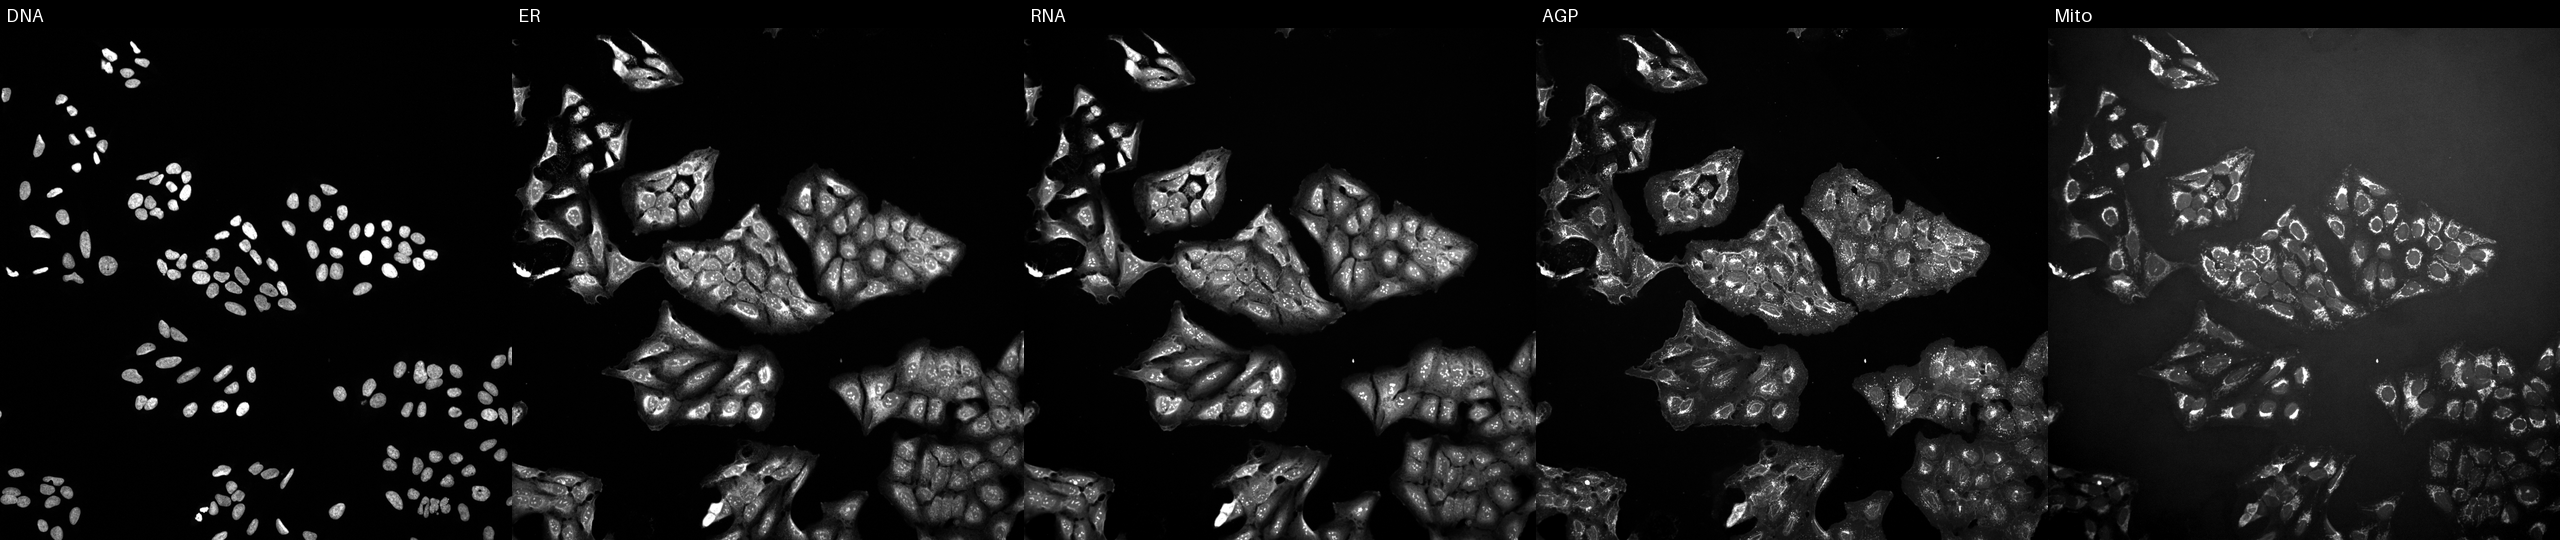
From left to right: DNA (nuclei); ER (endoplasmic reticulum); RNA (nucleoli and cytoplasmic RNA); AGP (actin cytoskeleton, Golgi, and plasma membrane); Mito (mitochondria). U2OS osteosarcoma cells perturbed with a small-molecule compound (InChIKey DMWVGXGXHPOEPT-UHFFFAOYSA-N) (JUMP id JCP2022_016935). Cell Painting assay, JUMP-CP dataset.